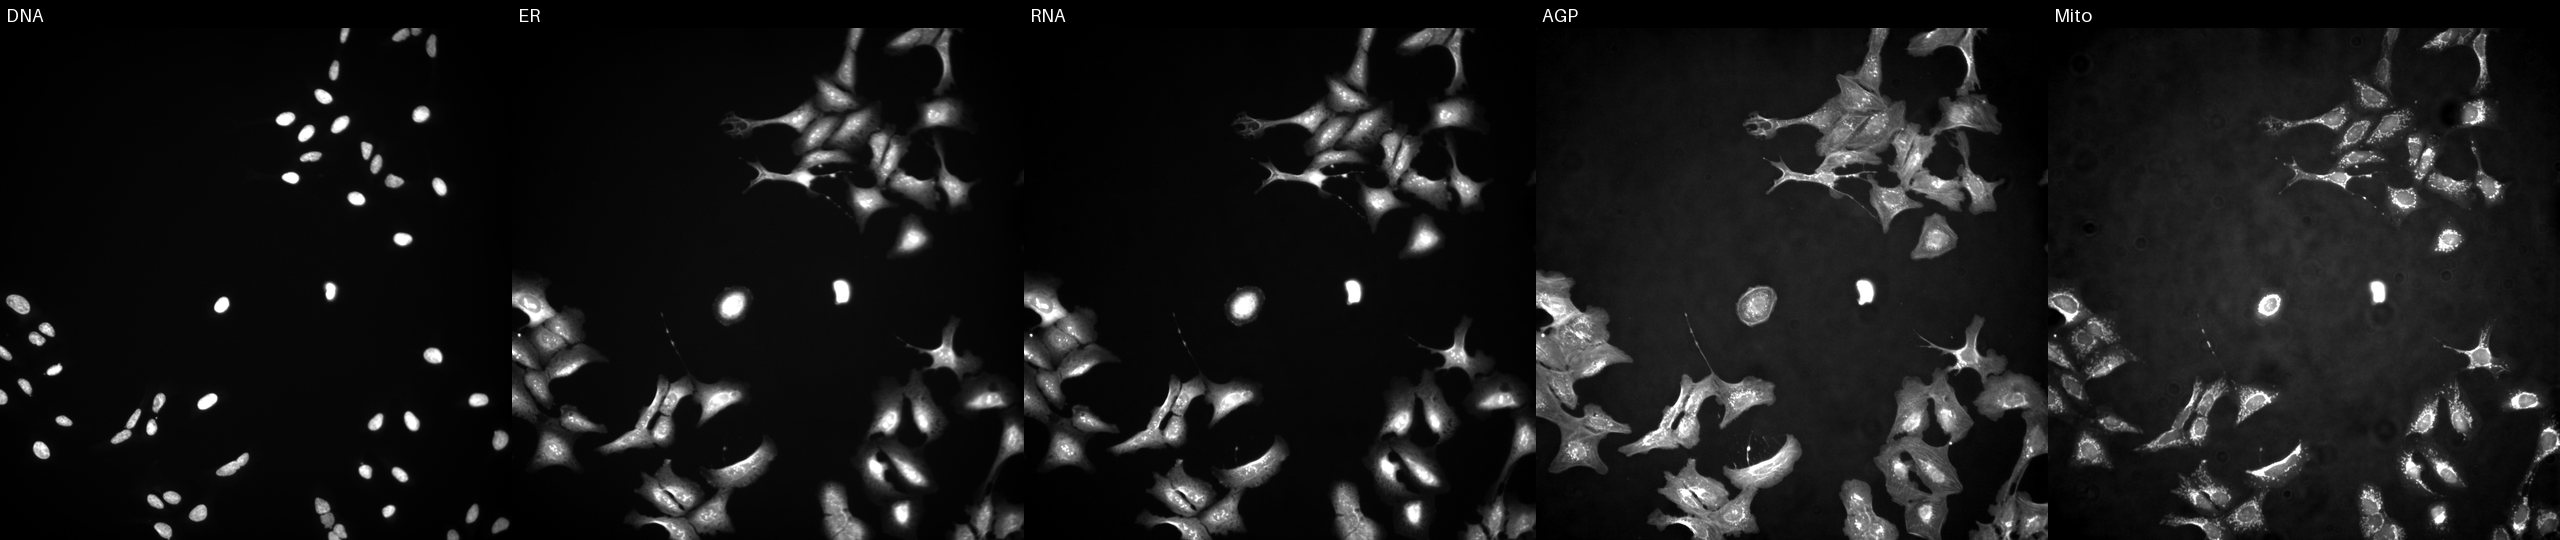
This image strip shows the five Cell Painting channels for a single field of U2OS cells transduced with an ORF construct for HOXB13 (JUMP id JCP2022_902296). From left to right: Hoechst 33342, concanavalin A, SYTO 14, phalloidin and WGA, MitoTracker.